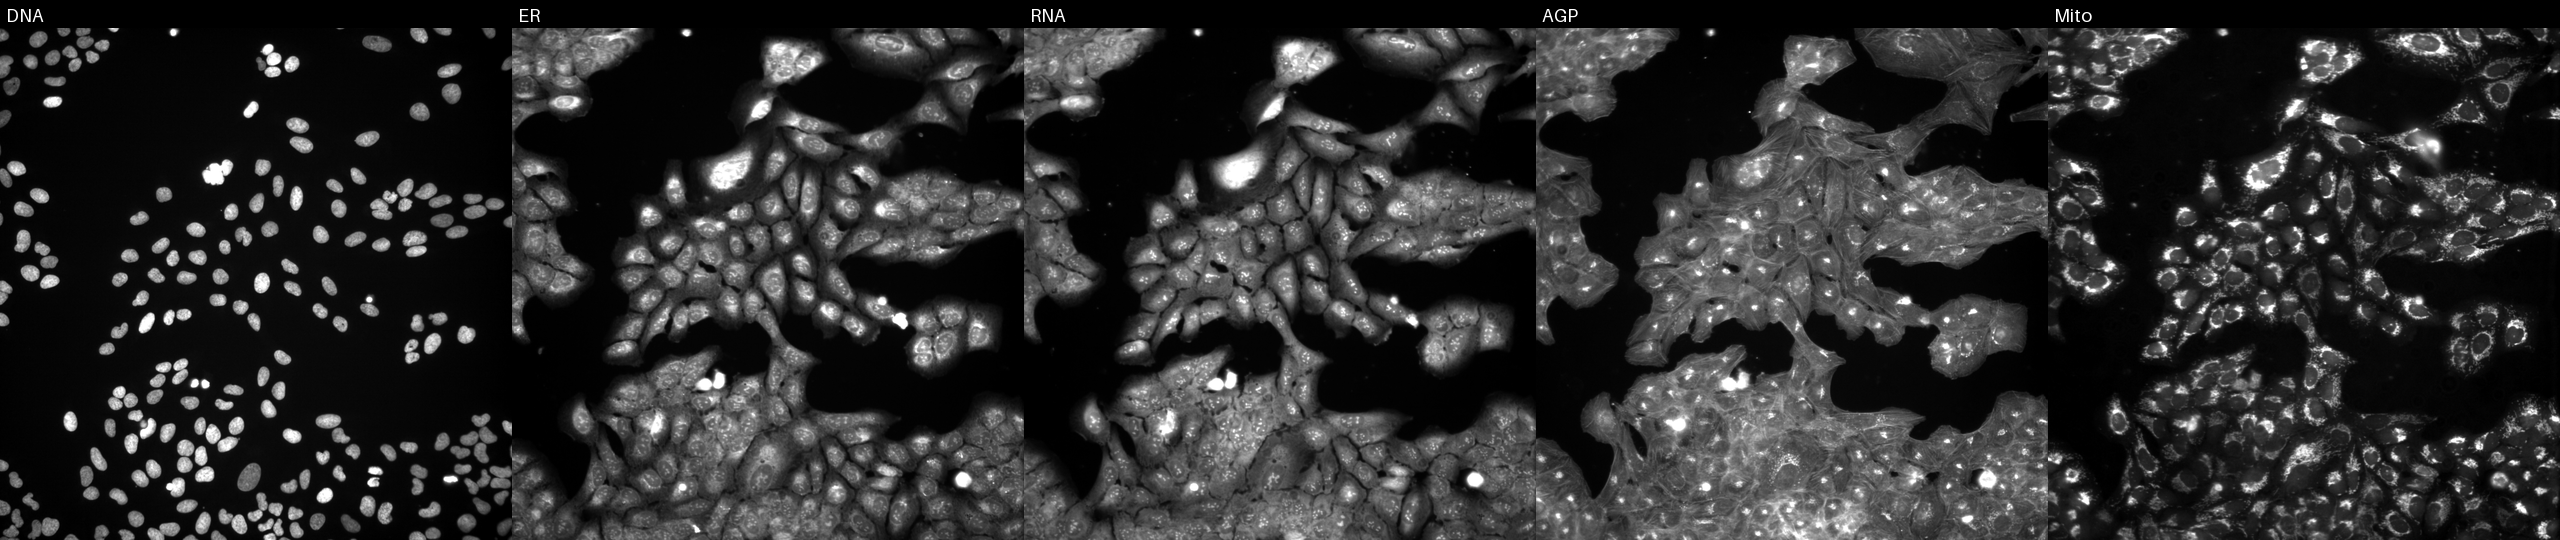
High-content fluorescence microscopy (Cell Painting). Cell line: U2OS. Perturbation: treated with a small-molecule compound (InChIKey TWSTVZBEFBQGQE-UHFFFAOYSA-N) (JUMP id JCP2022_087231). The five panels, left to right, show DNA (nuclei); ER (endoplasmic reticulum); RNA (nucleoli and cytoplasmic RNA); AGP (actin cytoskeleton, Golgi, and plasma membrane); Mito (mitochondria). Source 3, plate BR5867b3, well G05.